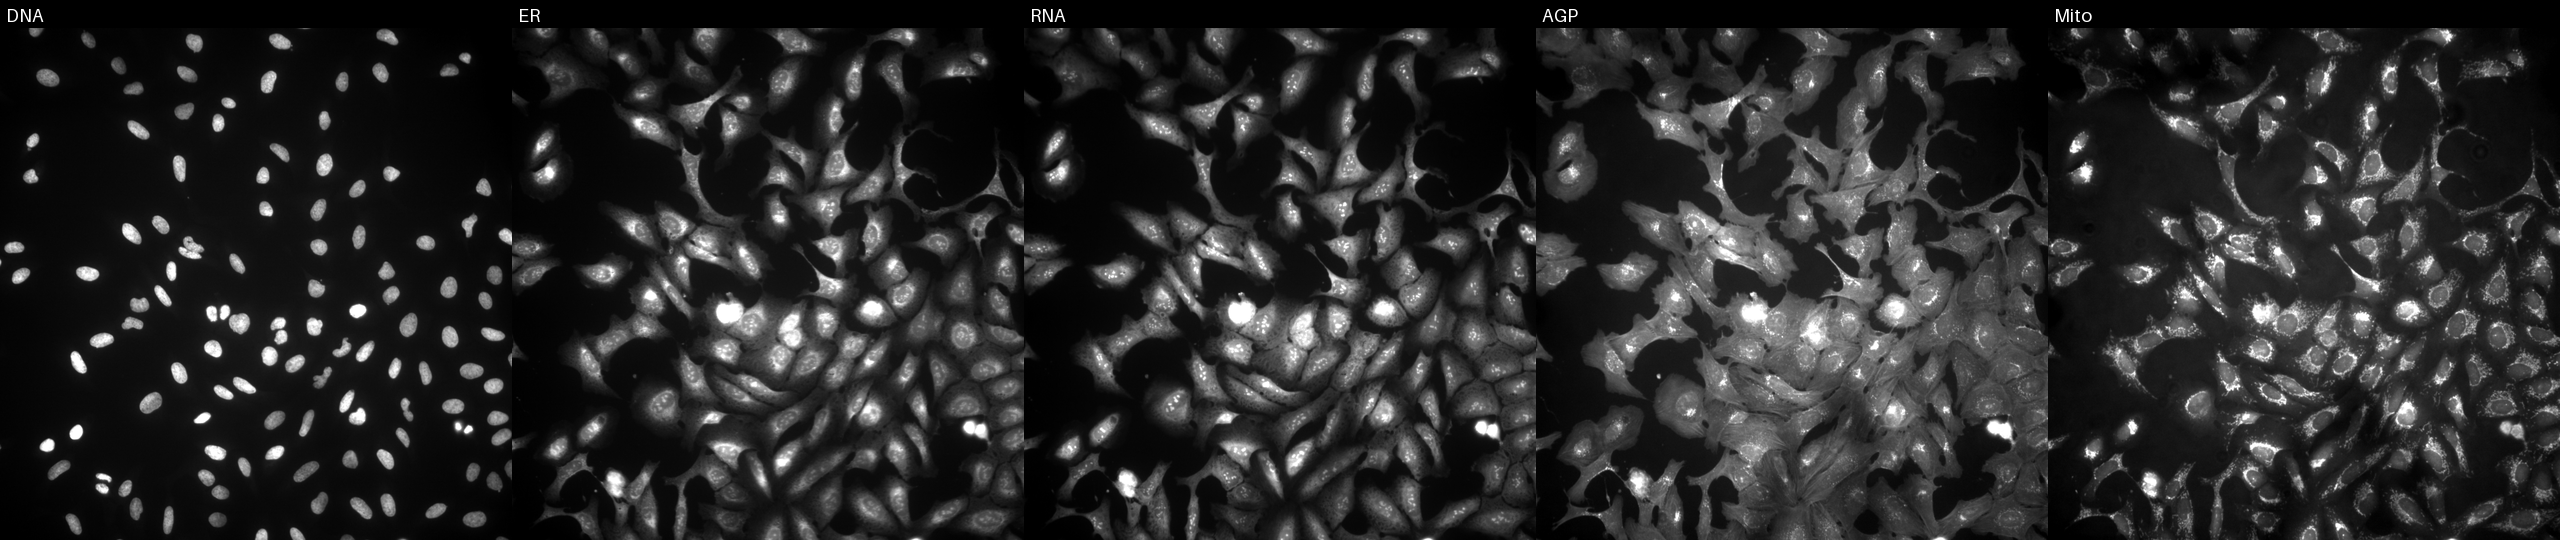
This image strip shows the five Cell Painting channels for a single field of U2OS cells transduced with an ORF construct for RXRG (JUMP id JCP2022_901374). Channels (left→right): Hoechst 33342, concanavalin A, SYTO 14, phalloidin and WGA, MitoTracker.